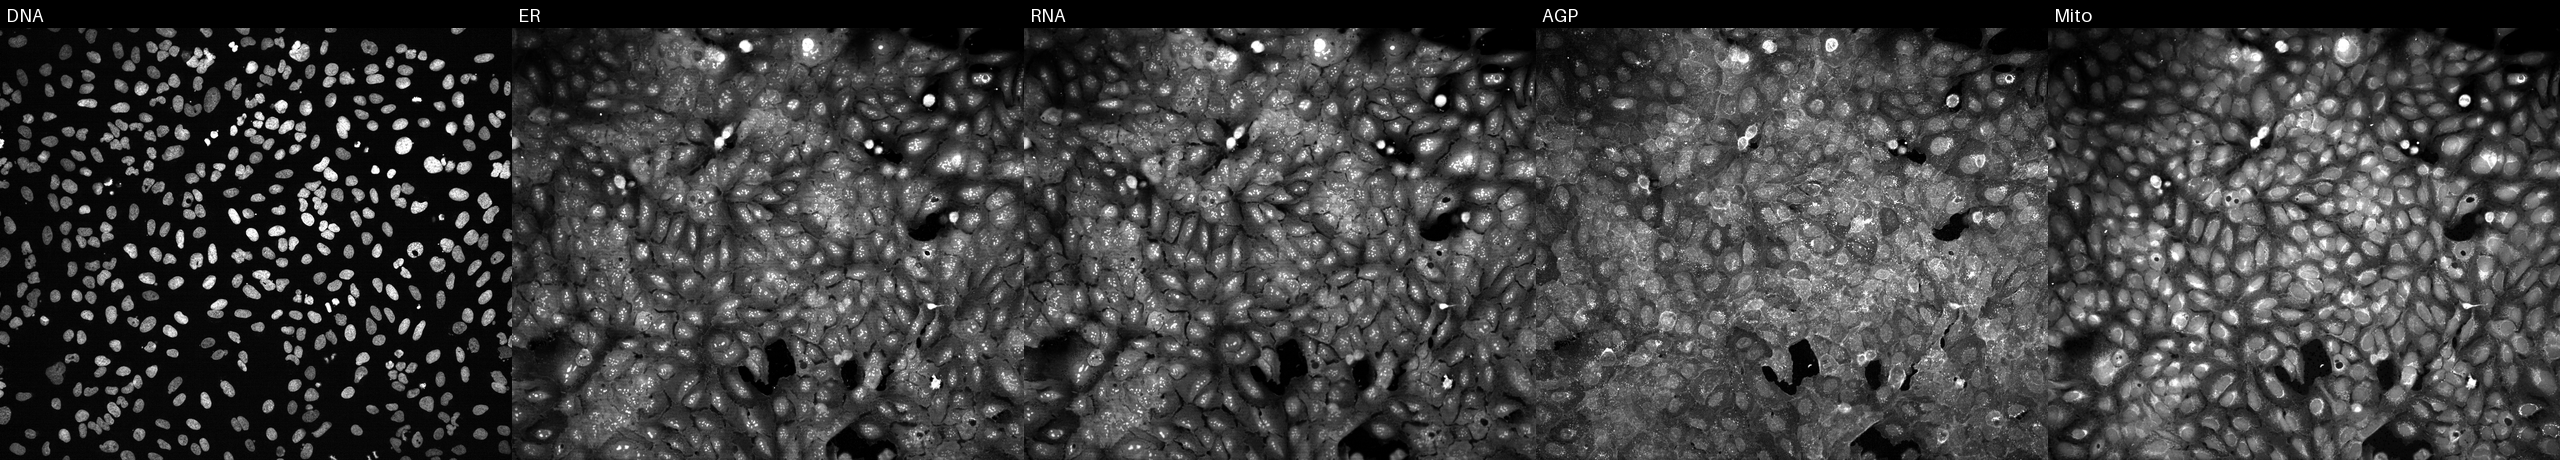
This image strip shows the five Cell Painting channels for a single field of U2OS cells following CRISPR knockout of RND3 (JUMP id JCP2022_805996). The five panels, left to right, show Hoechst 33342, concanavalin A, SYTO 14, phalloidin and WGA, MitoTracker. Source 13, plate CP-CC9-R1-01, well M12.